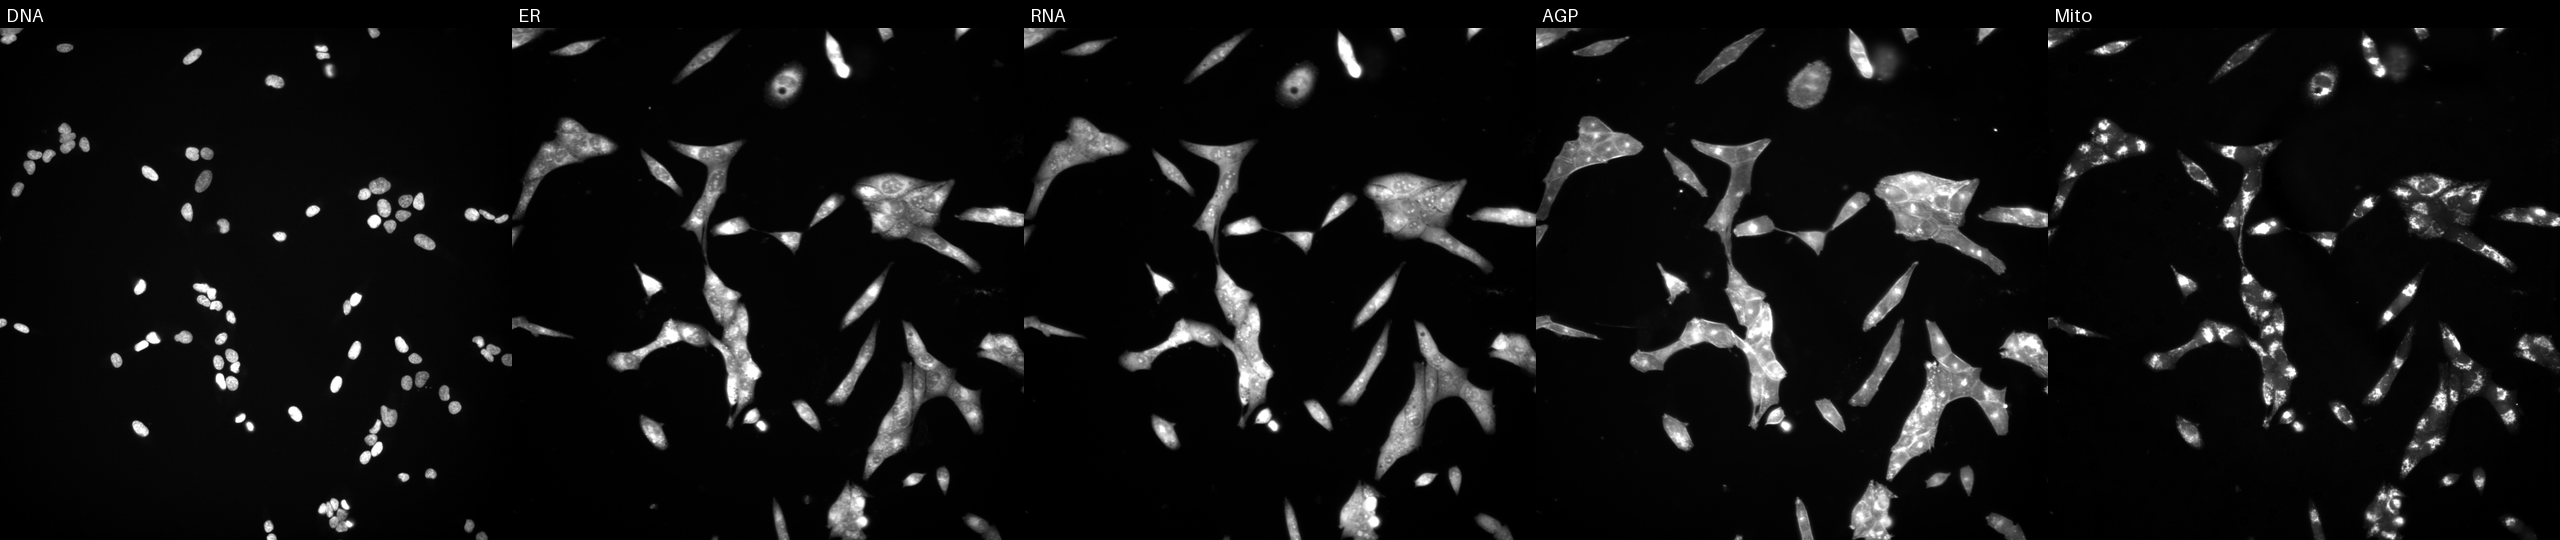
JUMP Cell Painting — TARGET2 plate. U2OS cells exposed to a small-molecule compound (JUMP id JCP2022_045036). Channels (left→right): DNA (nuclei); ER (endoplasmic reticulum); RNA (nucleoli and cytoplasmic RNA); AGP (actin cytoskeleton, Golgi, and plasma membrane); Mito (mitochondria).